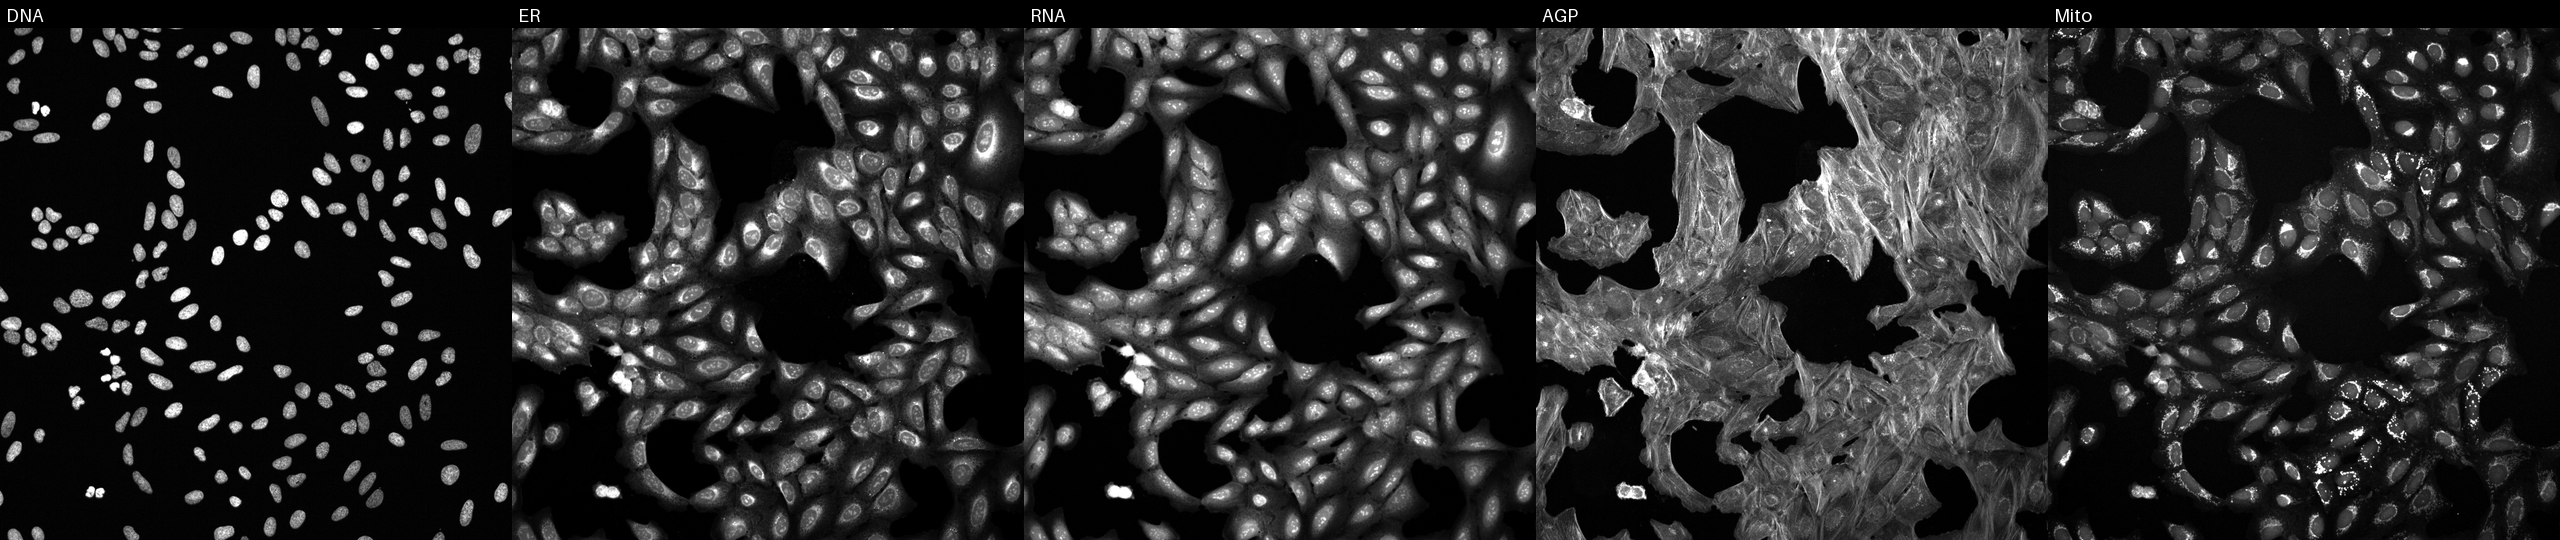
This image strip shows the five Cell Painting channels for a single field of U2OS cells perturbed with a small-molecule compound (InChIKey BVKYWEGBBUBRRL-UHFFFAOYSA-N). Channels (left→right): Hoechst 33342, concanavalin A, SYTO 14, phalloidin and WGA, MitoTracker.